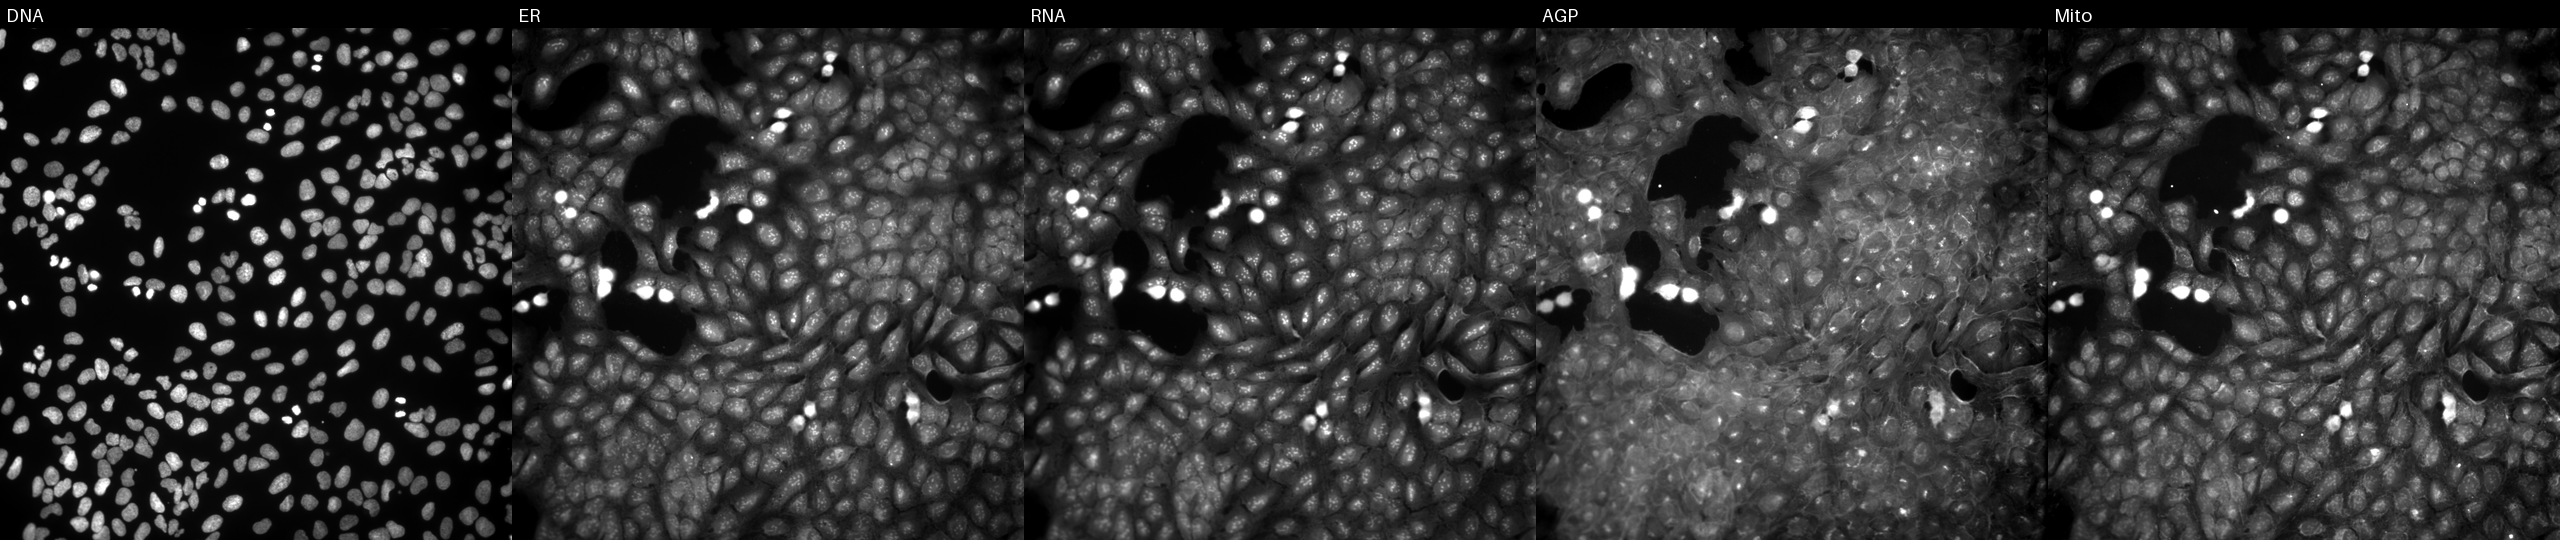
High-content fluorescence microscopy (Cell Painting). Cell line: U2OS. Perturbation: perturbed with a small-molecule compound (InChIKey OCOQOKDTOOUSDB-UHFFFAOYSA-N) (JUMP id JCP2022_062930). Panels show, left to right, DNA (nuclei); ER (endoplasmic reticulum); RNA (nucleoli and cytoplasmic RNA); AGP (actin cytoskeleton, Golgi, and plasma membrane); Mito (mitochondria). Source 9, plate GR00003382, well U21.